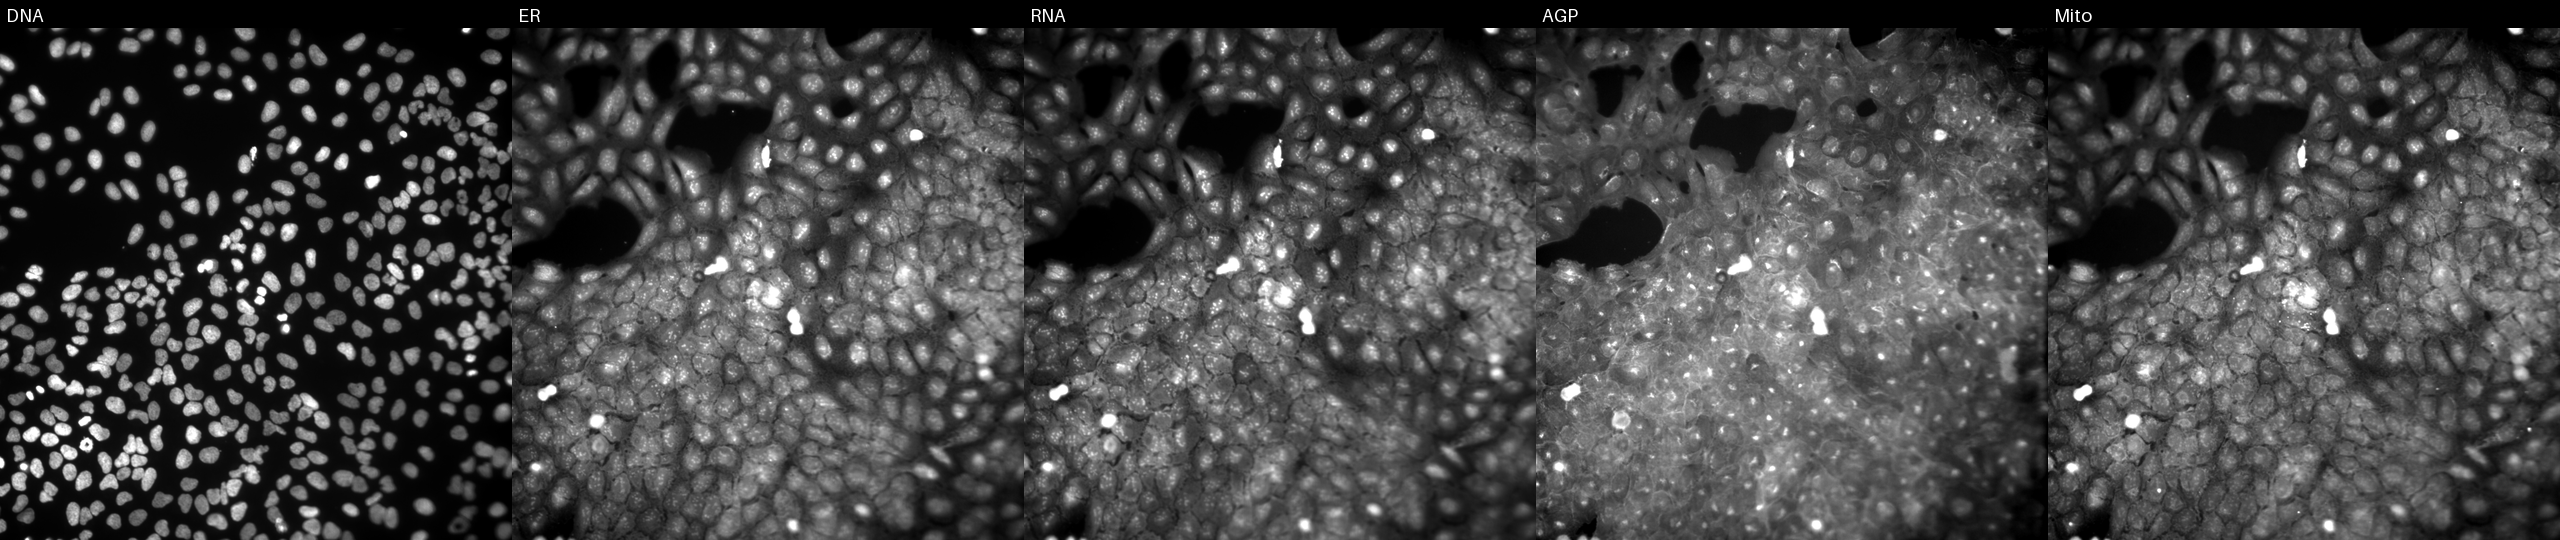
Five-channel Cell Painting image of U2OS cells treated with a small-molecule compound (InChIKey YBLMMRLWQGPIAN-UHFFFAOYSA-N) (JUMP id JCP2022_107396). Panels show, left to right, Hoechst 33342, concanavalin A, SYTO 14, phalloidin and WGA, MitoTracker. Source 9, plate GR00003381, well AE44.